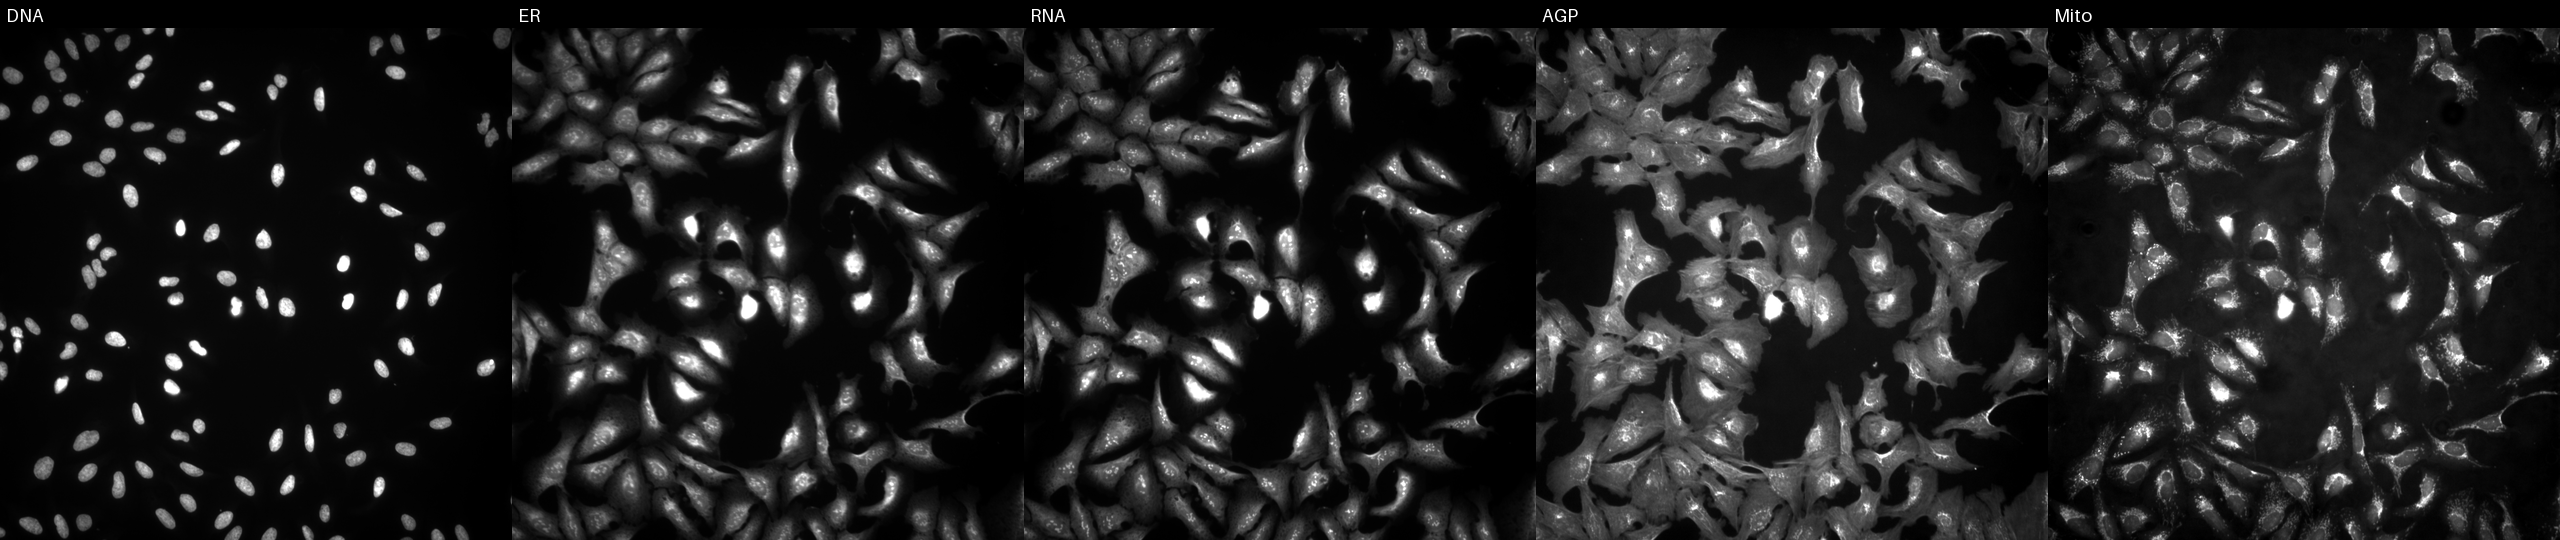
JUMP Cell Painting — ORF plate. U2OS cells overexpressing PSAT1 via ORF transduction (JUMP id JCP2022_907625). From left to right: DNA, ER, RNA, AGP, and Mito.